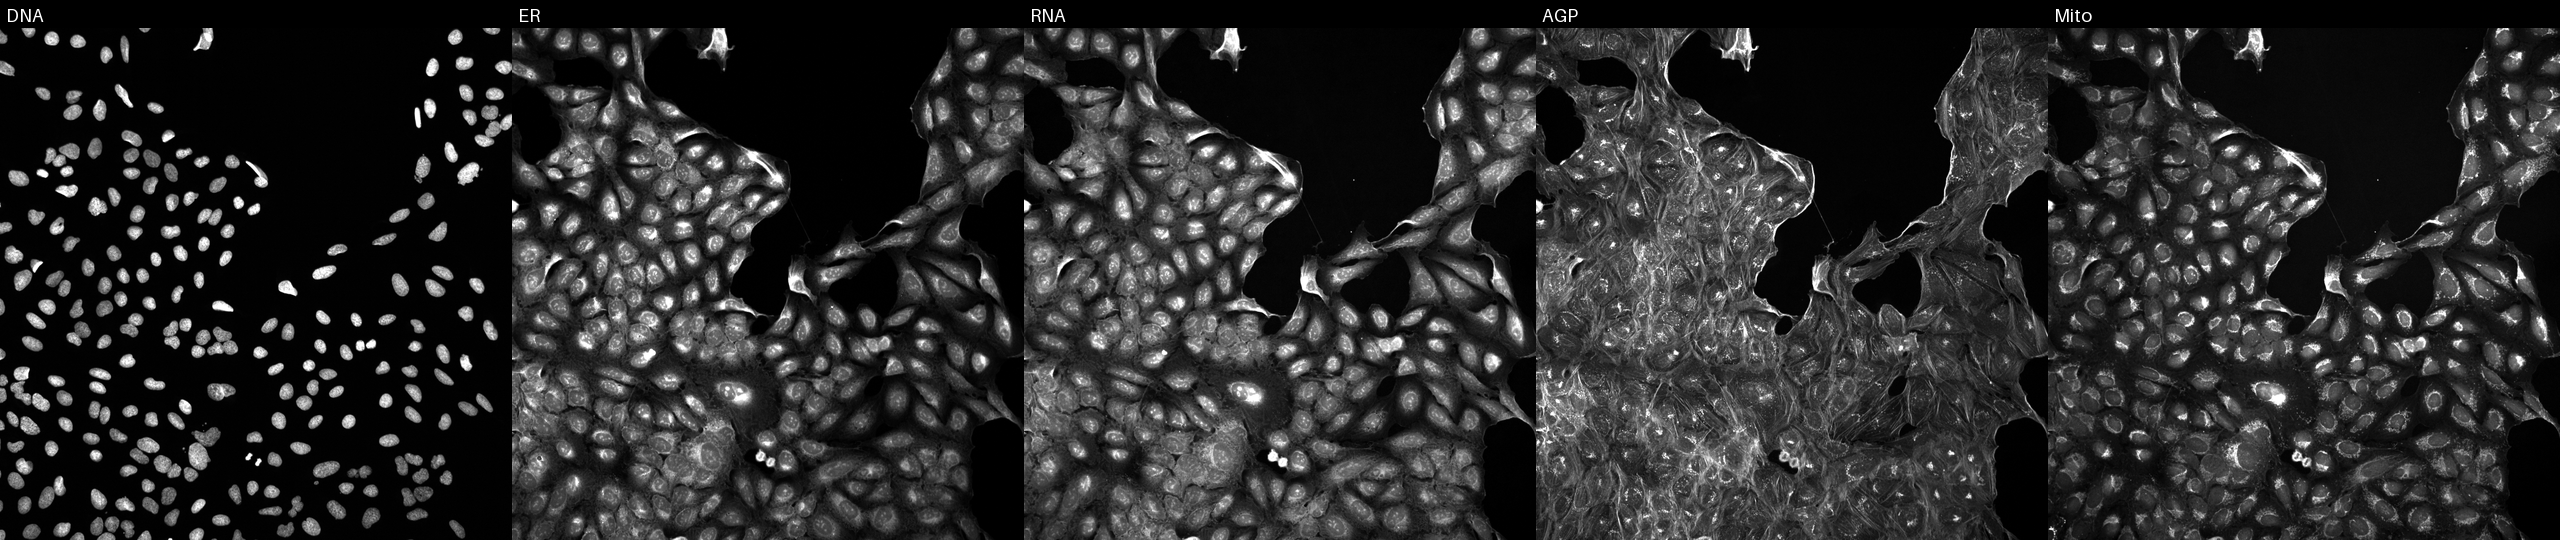
JUMP Cell Painting — TARGET2 plate. U2OS cells exposed to DMSO alone as a negative control. Panels show, left to right, Hoechst 33342, concanavalin A, SYTO 14, phalloidin and WGA, MitoTracker. Source 5, plate ACPJUM012, well G19.